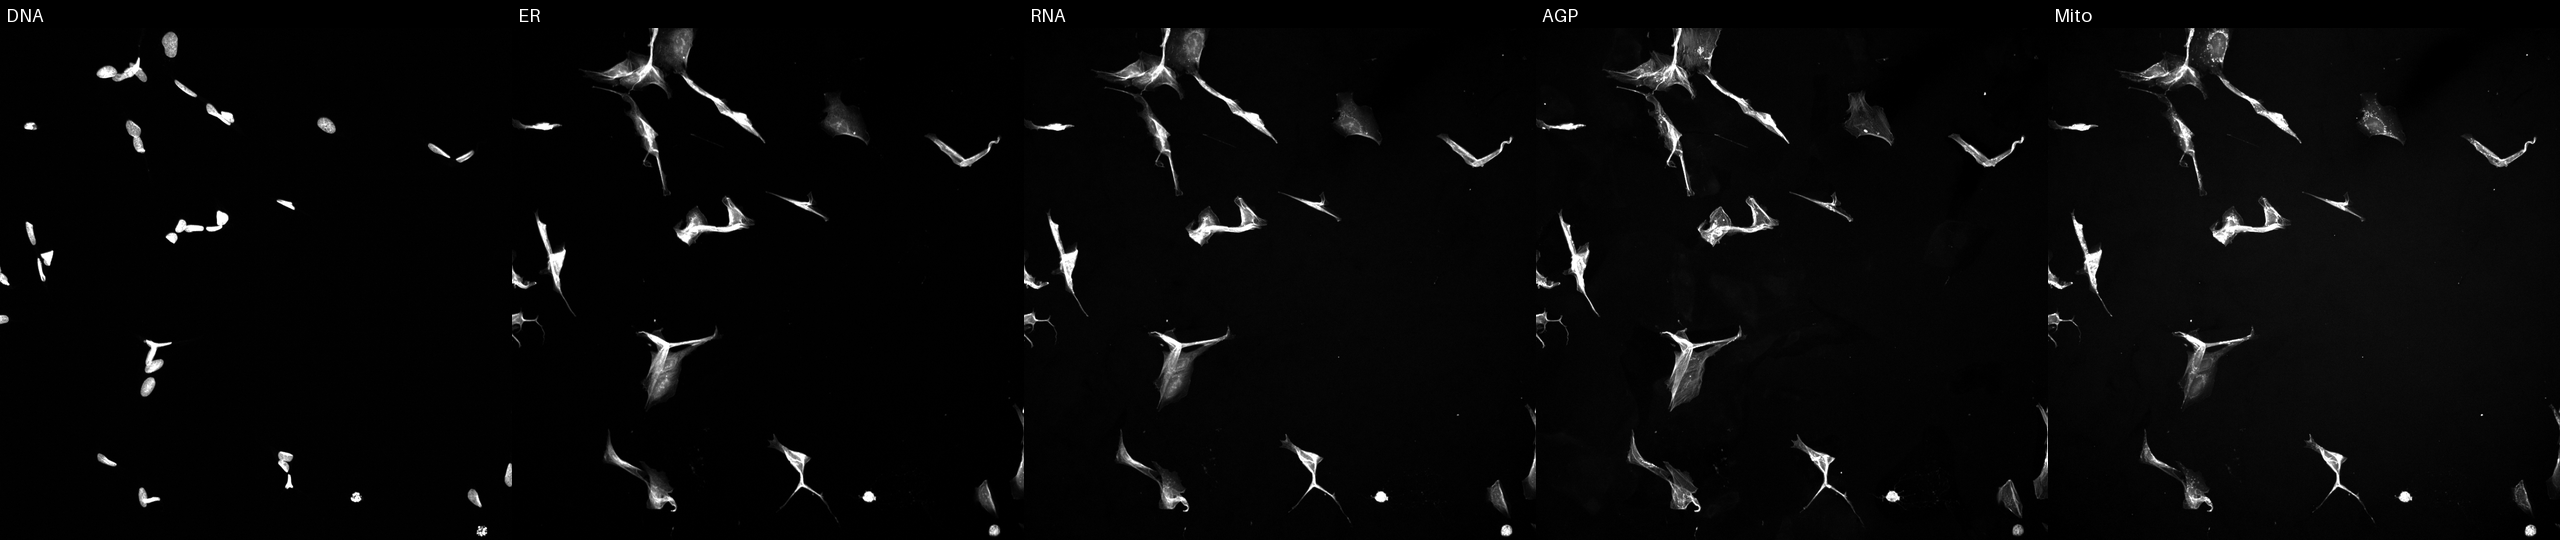
High-content fluorescence microscopy (Cell Painting). Cell line: U2OS. Perturbation: perturbed with a small-molecule compound (InChIKey HYFHYPWGAURHIV-UHFFFAOYSA-N) (JUMP id JCP2022_033400). The five panels, left to right, show DNA, ER, RNA, AGP, and Mito. Source 5, plate ACPJUM012, well E10.